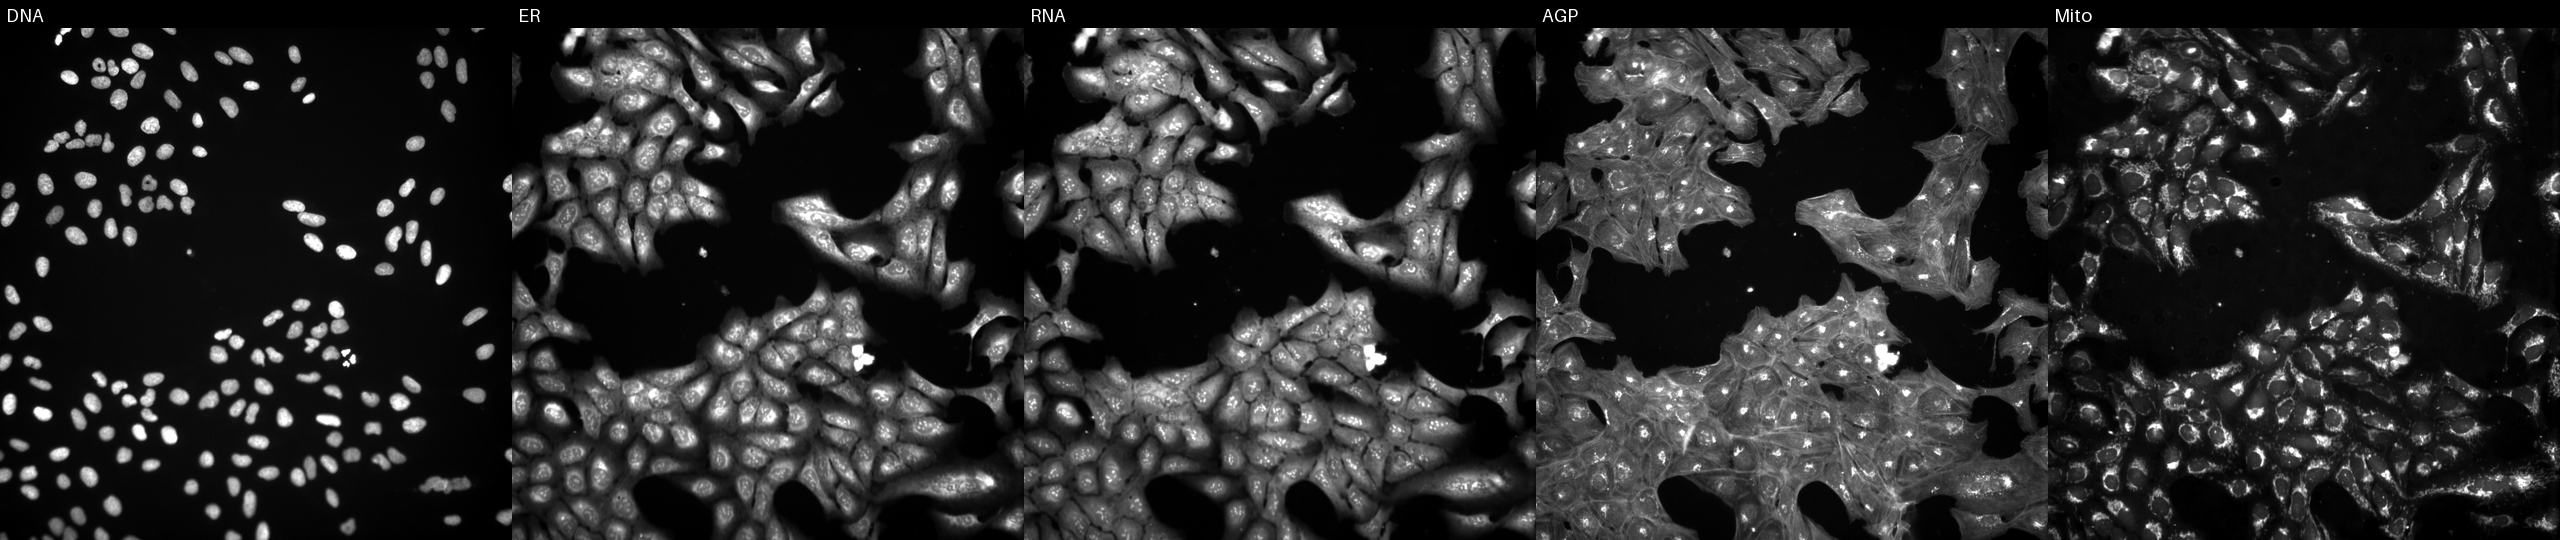
Panels show, left to right, DNA (nuclei); ER (endoplasmic reticulum); RNA (nucleoli and cytoplasmic RNA); AGP (actin cytoskeleton, Golgi, and plasma membrane); Mito (mitochondria). U2OS osteosarcoma cells treated with a small-molecule compound (InChIKey SEFZKFJTXRHBQO-UHFFFAOYSA-N). Cell Painting assay, JUMP-CP dataset. Source 3, plate BR5867a3, well P21.